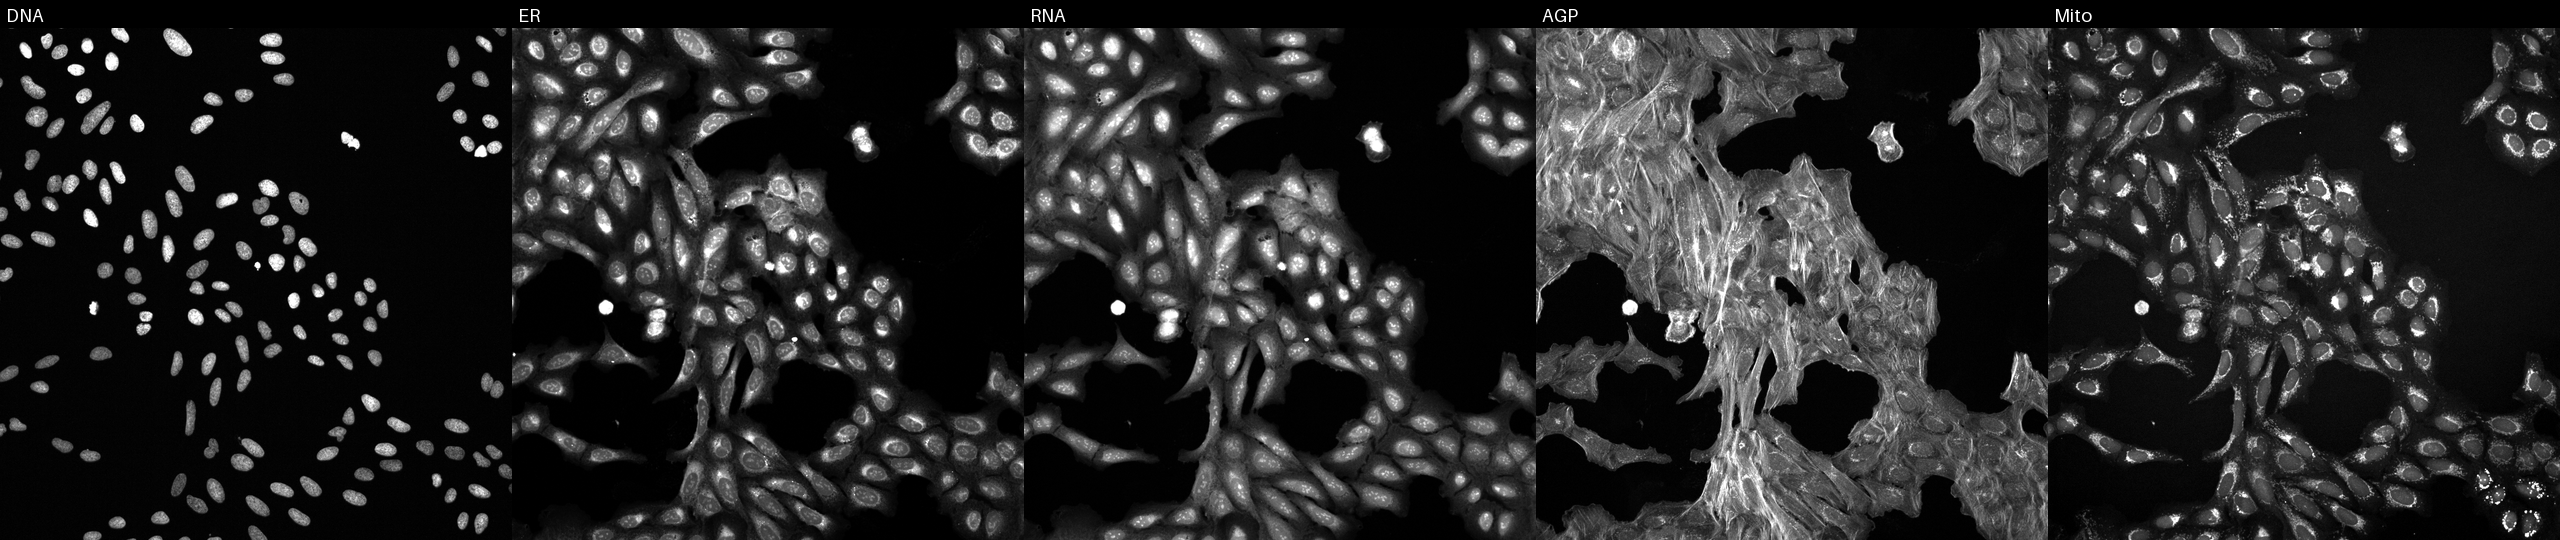
JUMP Cell Painting — COMPOUND plate. U2OS cells treated with a small-molecule compound (InChIKey FJWOJEGNUIUGNY-UHFFFAOYSA-N). Channels (left→right): Hoechst 33342, concanavalin A, SYTO 14, phalloidin and WGA, MitoTracker.